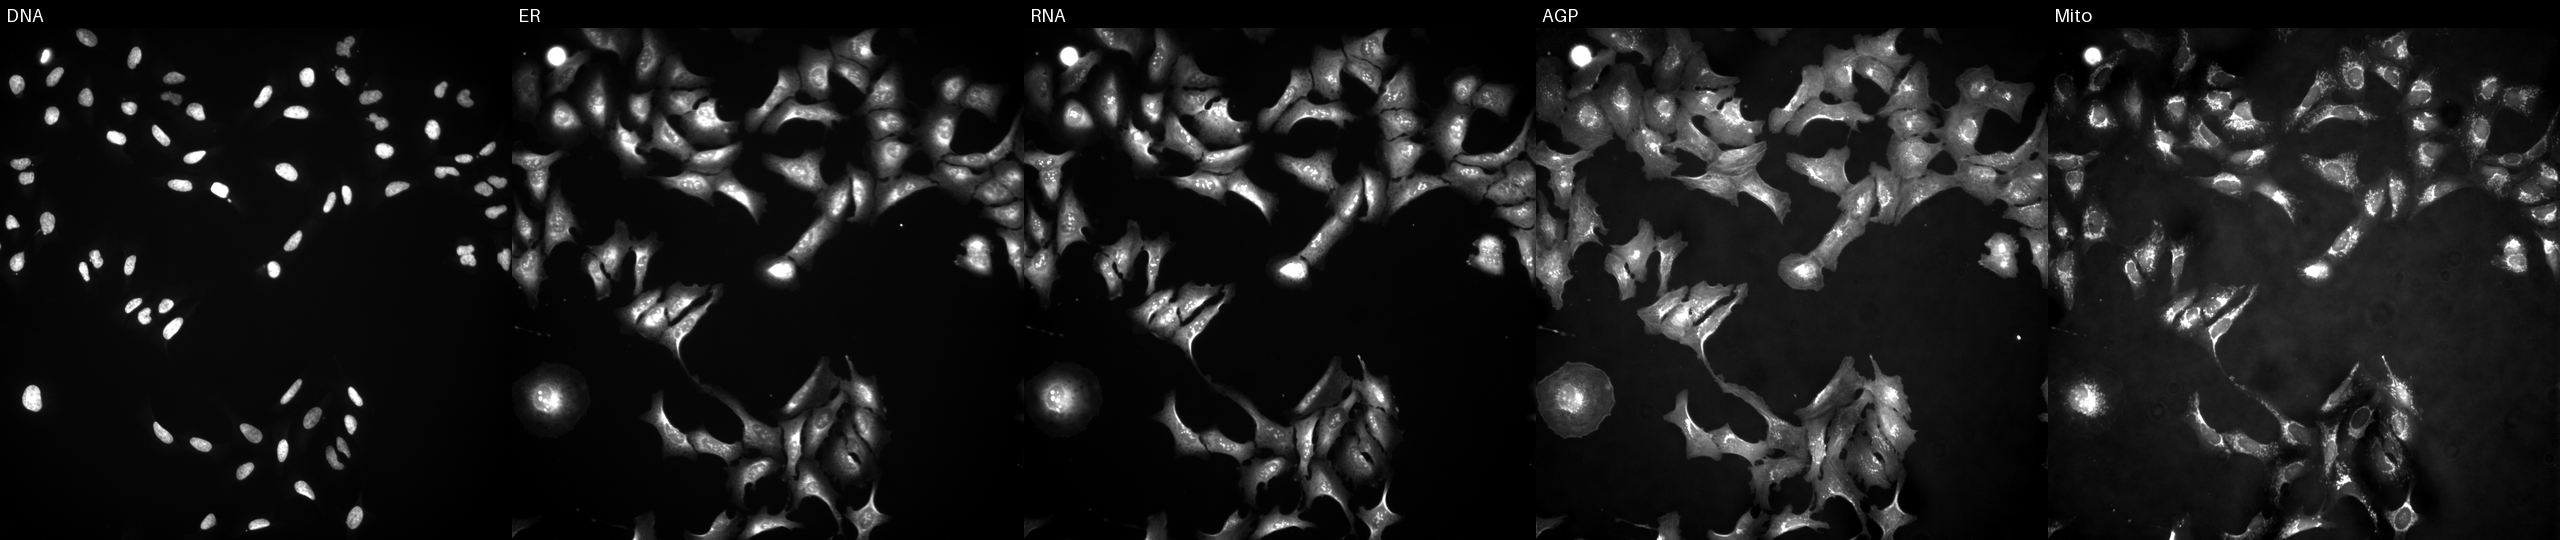
This image strip shows the five Cell Painting channels for a single field of U2OS cells transduced with an ORF construct for RAB3B (JUMP id JCP2022_906394). Channels (left→right): Hoechst 33342, concanavalin A, SYTO 14, phalloidin and WGA, MitoTracker.